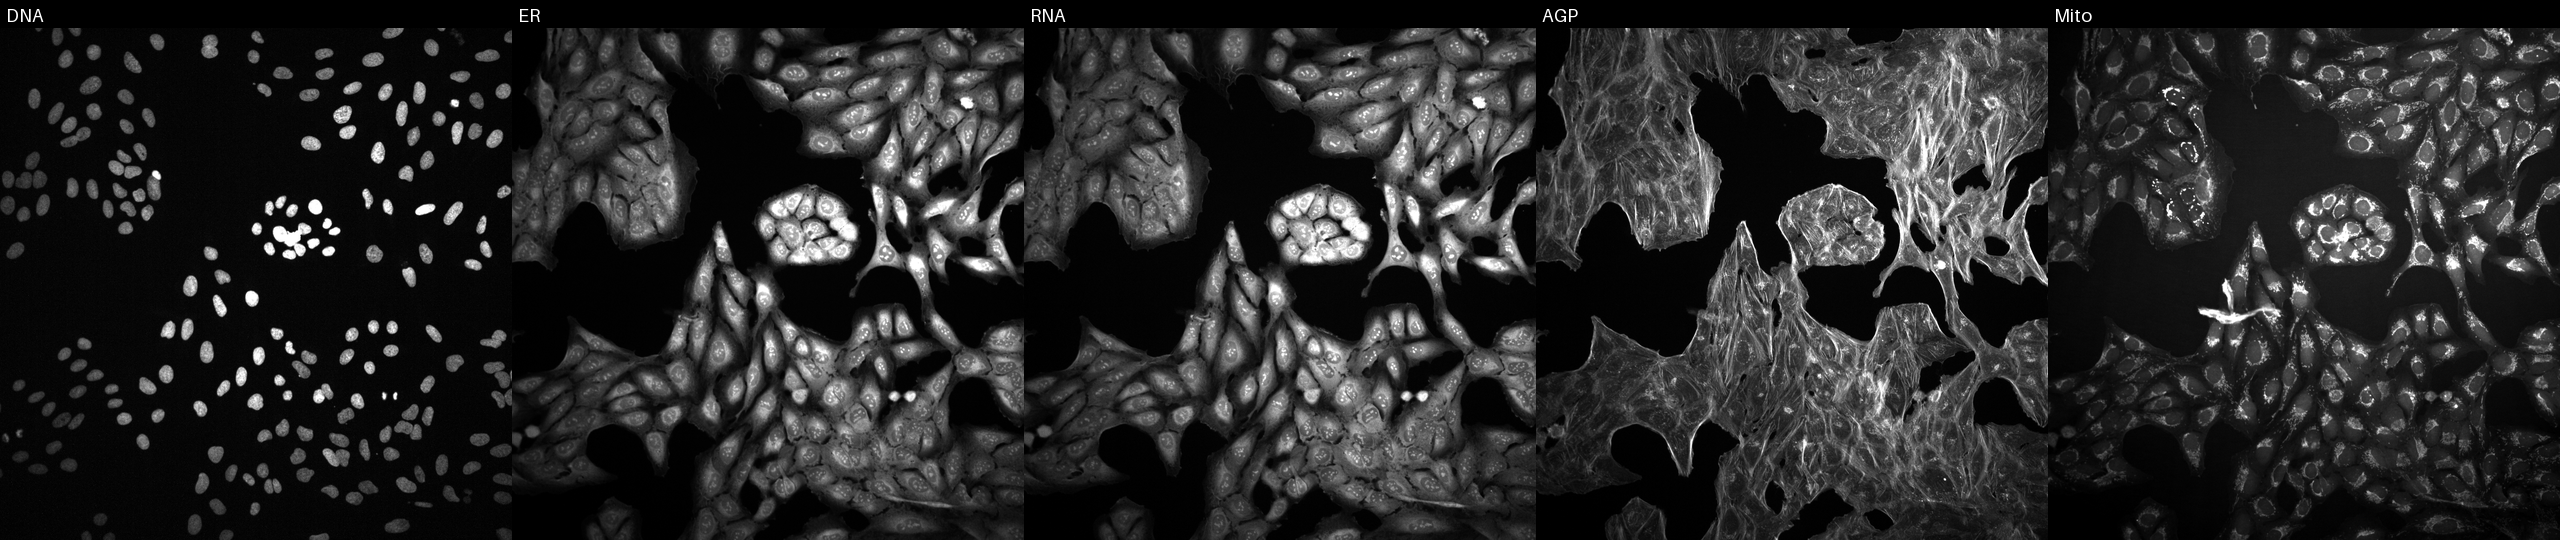
This image strip shows the five Cell Painting channels for a single field of U2OS cells perturbed with a small-molecule compound (InChIKey XXYGTCZJJLTAGH-UHFFFAOYSA-N) (JUMP id JCP2022_106781). Channels (left→right): Hoechst 33342, concanavalin A, SYTO 14, phalloidin and WGA, MitoTracker.